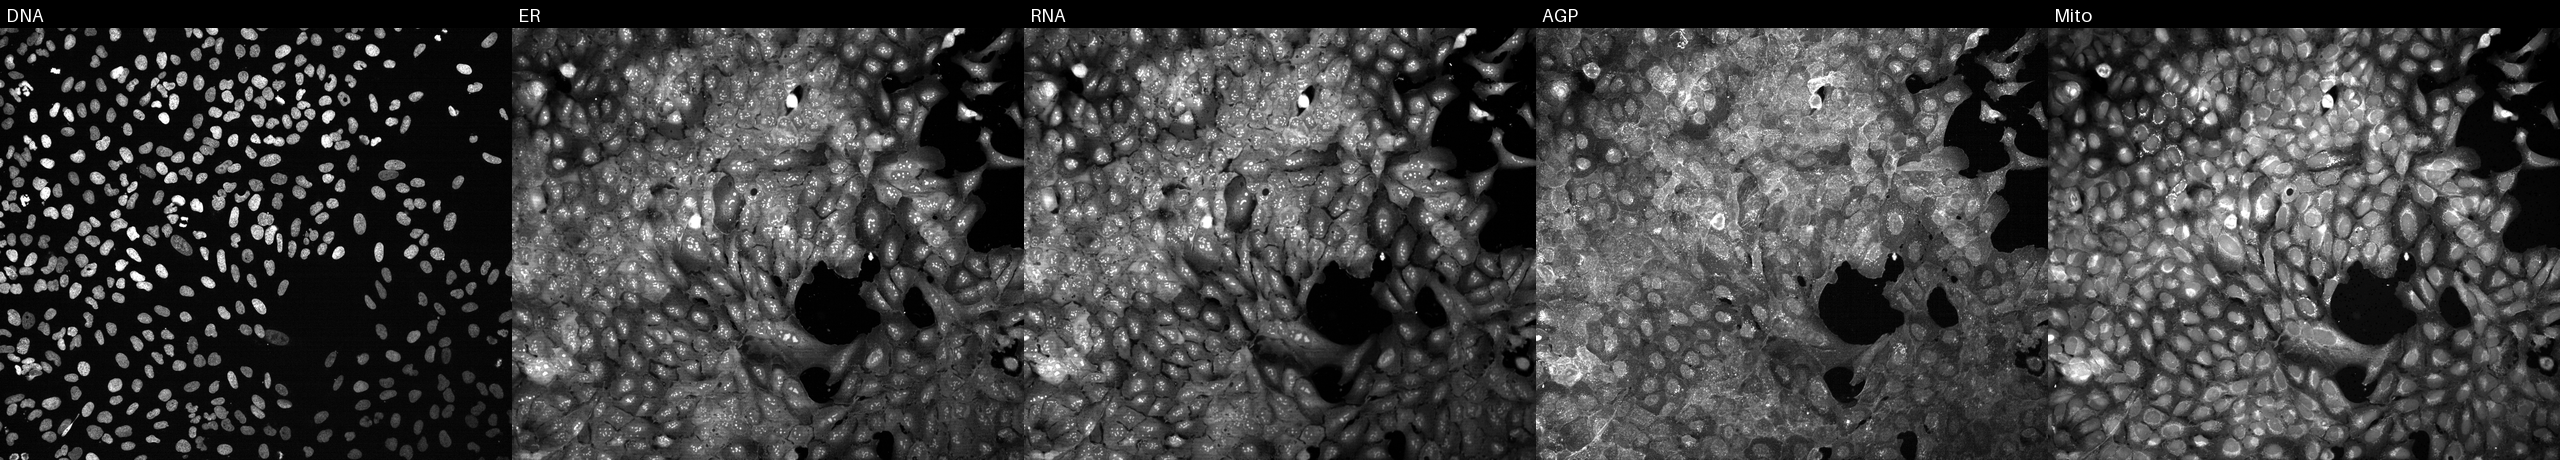
Five-channel Cell Painting image of U2OS cells CRISPR-edited to disrupt MDH2 (JUMP id JCP2022_804087). The five panels, left to right, show DNA (nuclei); ER (endoplasmic reticulum); RNA (nucleoli and cytoplasmic RNA); AGP (actin cytoskeleton, Golgi, and plasma membrane); Mito (mitochondria).